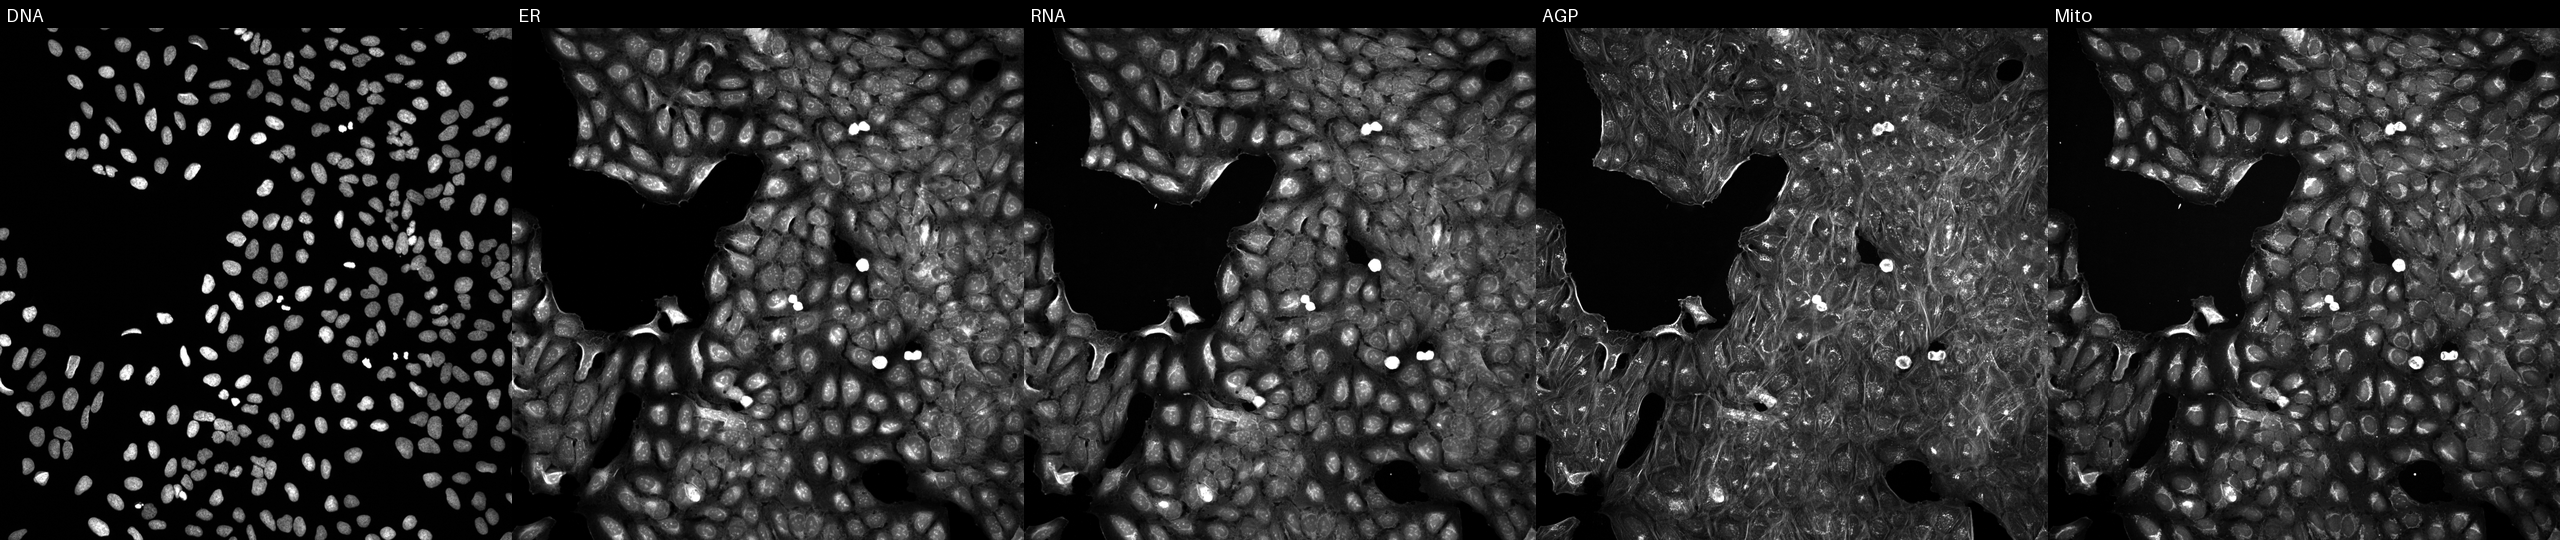
High-content fluorescence microscopy (Cell Painting). Cell line: U2OS. Perturbation: treated with a small-molecule compound (InChIKey VQWPLXVJCXYOCA-UHFFFAOYSA-N) [SMILES: Cc1cc(C(=O)NCCn2c(C)nc3ccccc32)ccc1N1CCNC1=O] (JUMP id JCP2022_095700). Channels (left→right): DNA (nuclei); ER (endoplasmic reticulum); RNA (nucleoli and cytoplasmic RNA); AGP (actin cytoskeleton, Golgi, and plasma membrane); Mito (mitochondria). Source 5, plate APTJUM106, well B17.